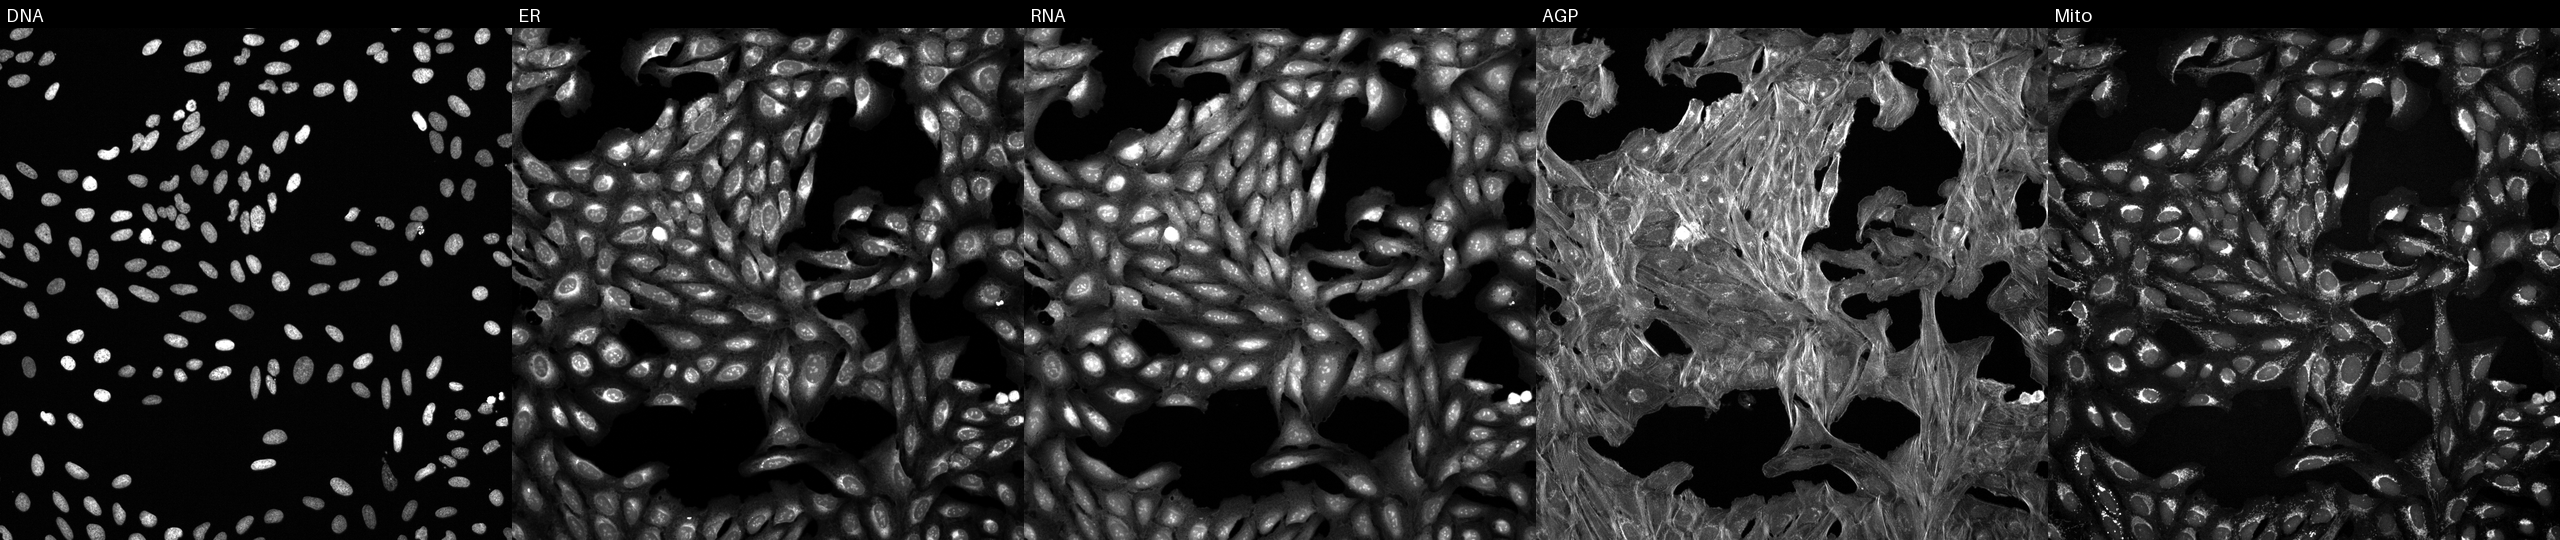
U2OS cells, Cell Painting assay, exposed to a small-molecule compound (InChIKey KQUDQDWBMAGNLI-UHFFFAOYSA-N) (JUMP id JCP2022_046403). From left to right: Hoechst 33342, concanavalin A, SYTO 14, phalloidin and WGA, MitoTracker. Each panel is percentile-stretched 16-bit fluorescence. Source 6, plate 110000293083, well L10.